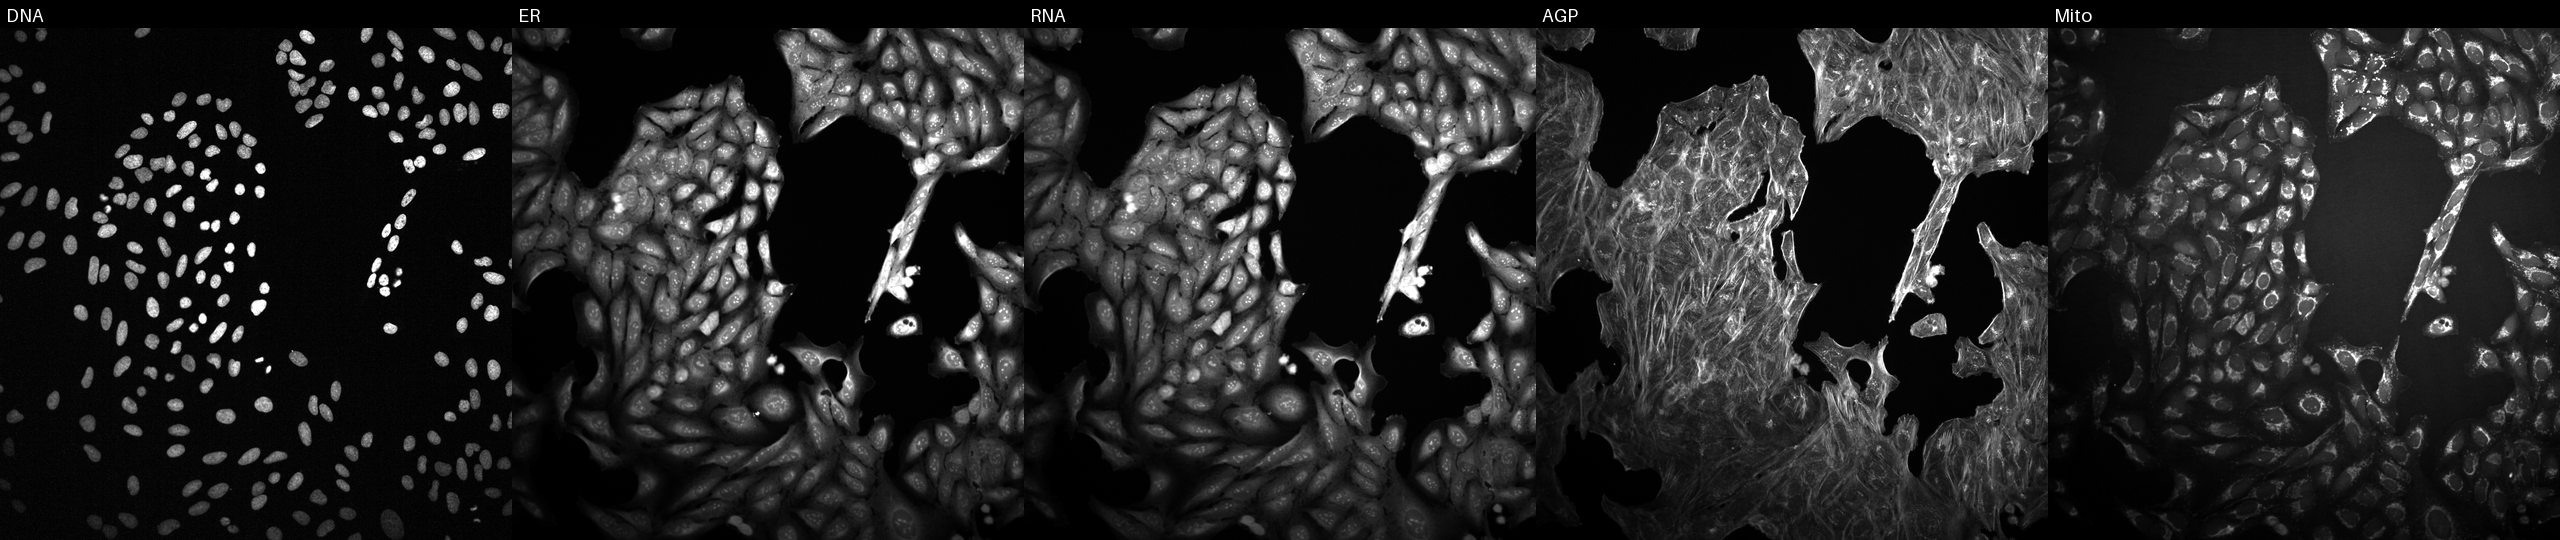
This image strip shows the five Cell Painting channels for a single field of U2OS cells treated with a small-molecule compound (InChIKey PTLASJDXVKFBFX-UHFFFAOYSA-N). Panels show, left to right, DNA (nuclei); ER (endoplasmic reticulum); RNA (nucleoli and cytoplasmic RNA); AGP (actin cytoskeleton, Golgi, and plasma membrane); Mito (mitochondria).